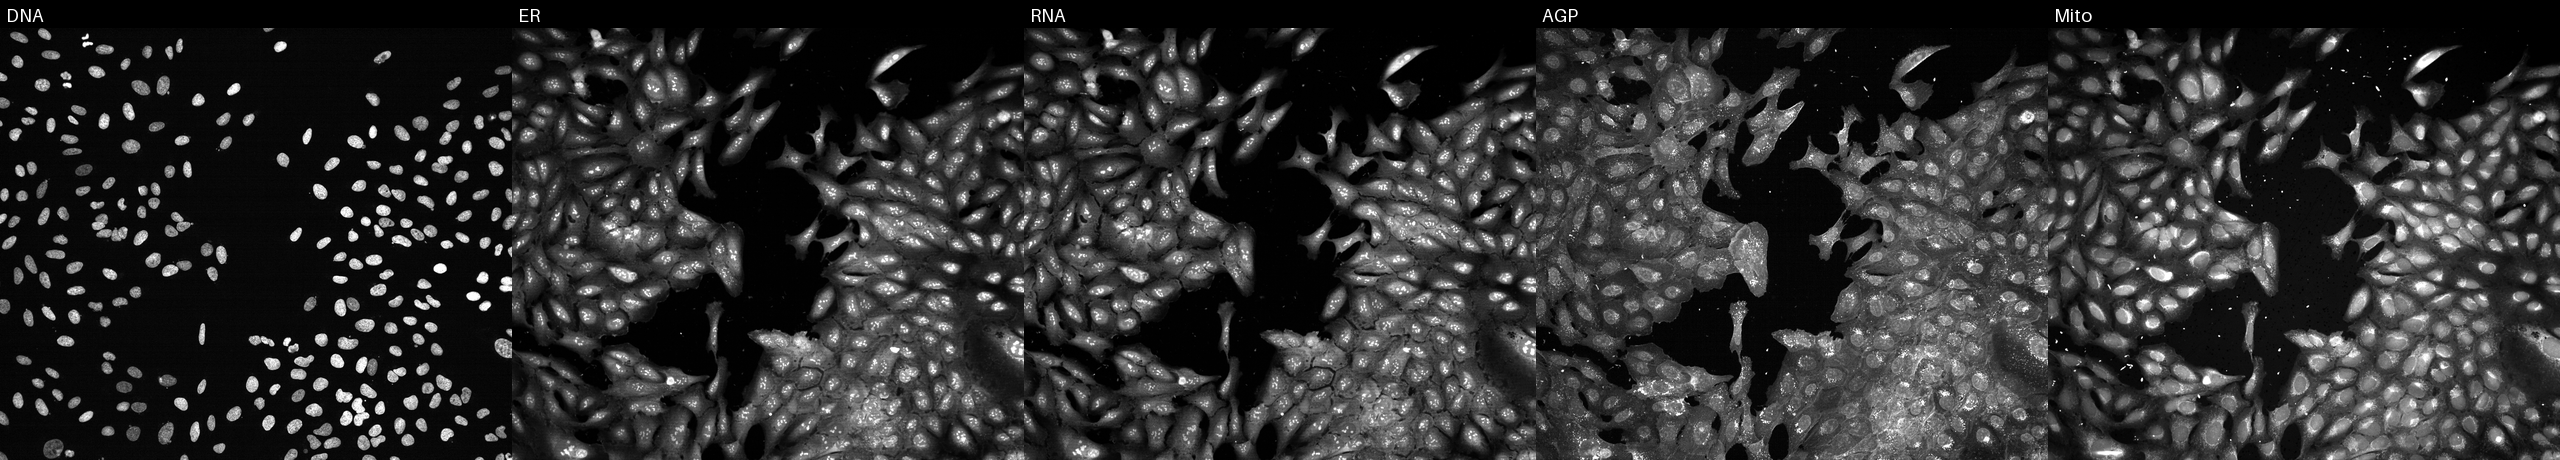
This image strip shows the five Cell Painting channels for a single field of U2OS cells with PTGR2 knocked out by CRISPR (JUMP id JCP2022_805657). Panels show, left to right, Hoechst 33342, concanavalin A, SYTO 14, phalloidin and WGA, MitoTracker. Source 13, plate CP-CC9-R1-01, well C06.